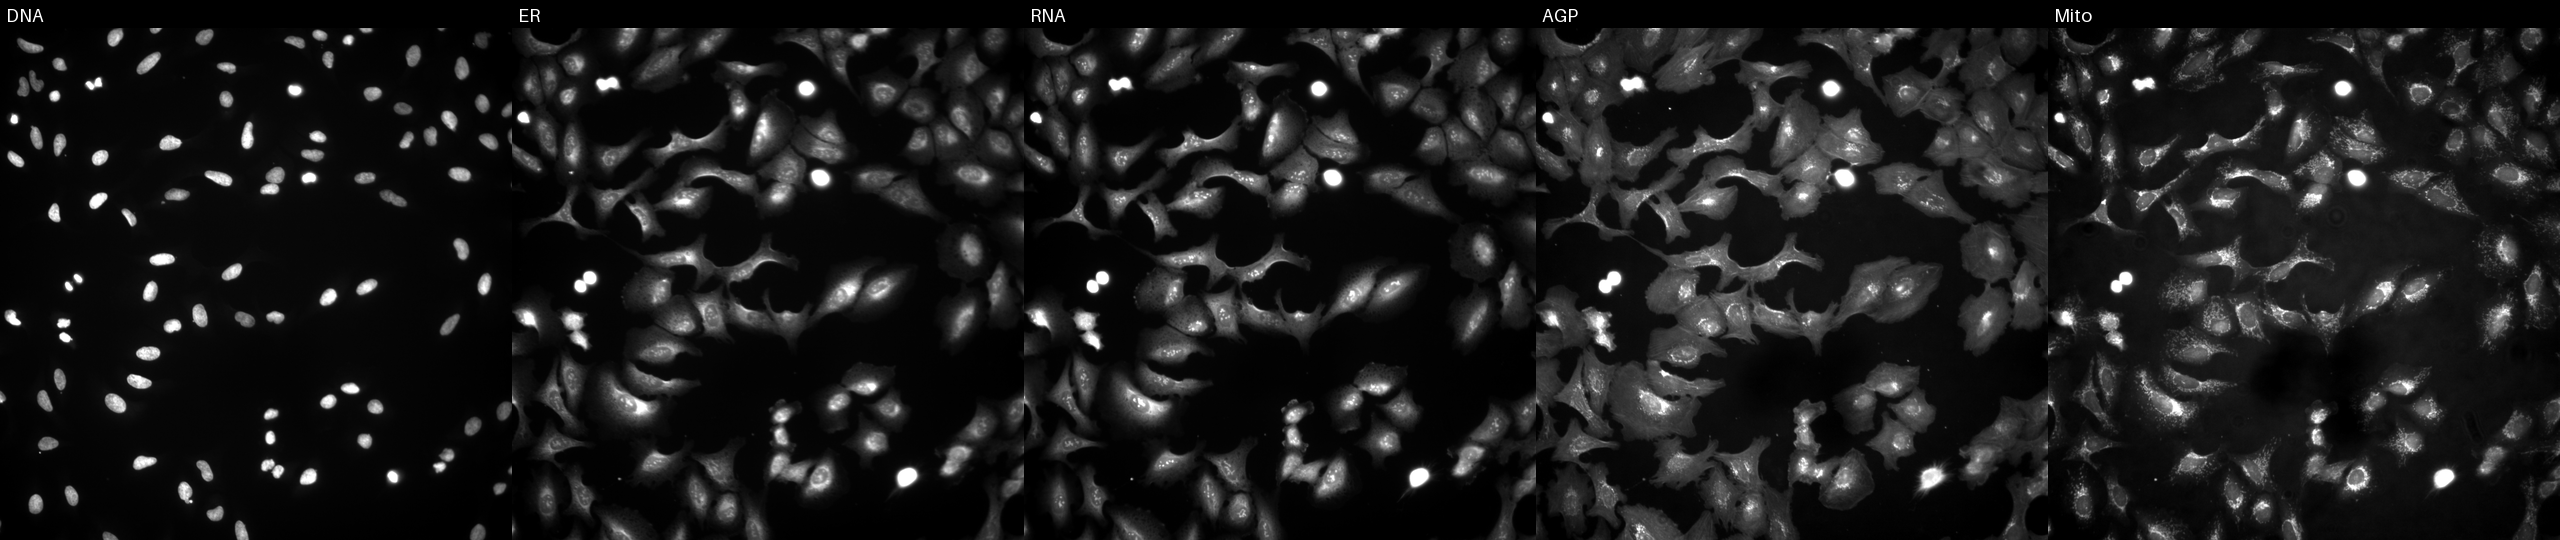
U2OS cells, Cell Painting assay, transduced with an ORF construct for INPP5D (JUMP id JCP2022_914480). Channels (left→right): Hoechst 33342, concanavalin A, SYTO 14, phalloidin and WGA, MitoTracker. Each panel is percentile-stretched 16-bit fluorescence. Source 4, plate BR00124790, well D20.